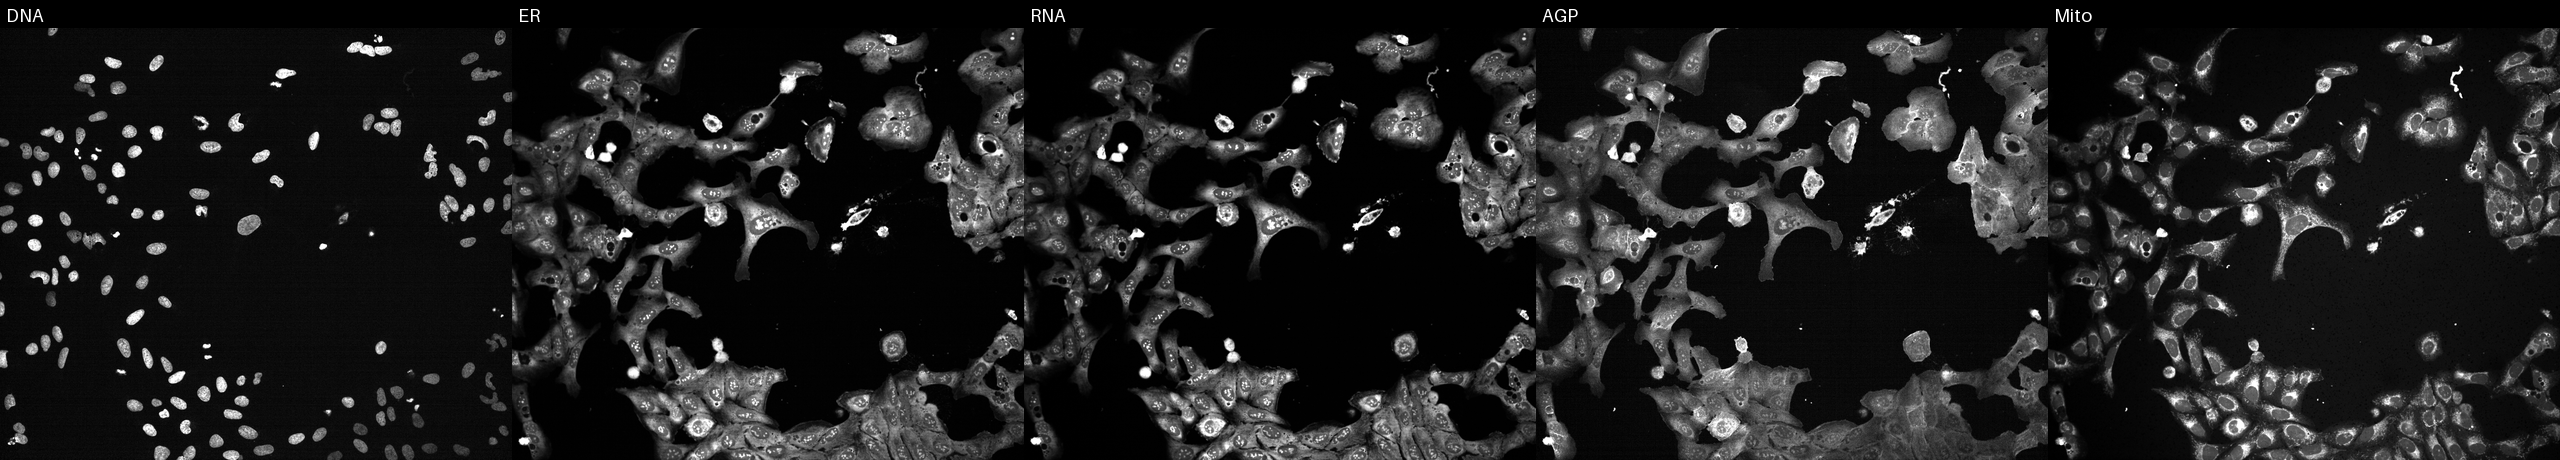
High-content fluorescence microscopy (Cell Painting). Cell line: U2OS. Perturbation: with XAB2 knocked out by CRISPR (JUMP id JCP2022_807703). The five panels, left to right, show Hoechst 33342, concanavalin A, SYTO 14, phalloidin and WGA, MitoTracker.